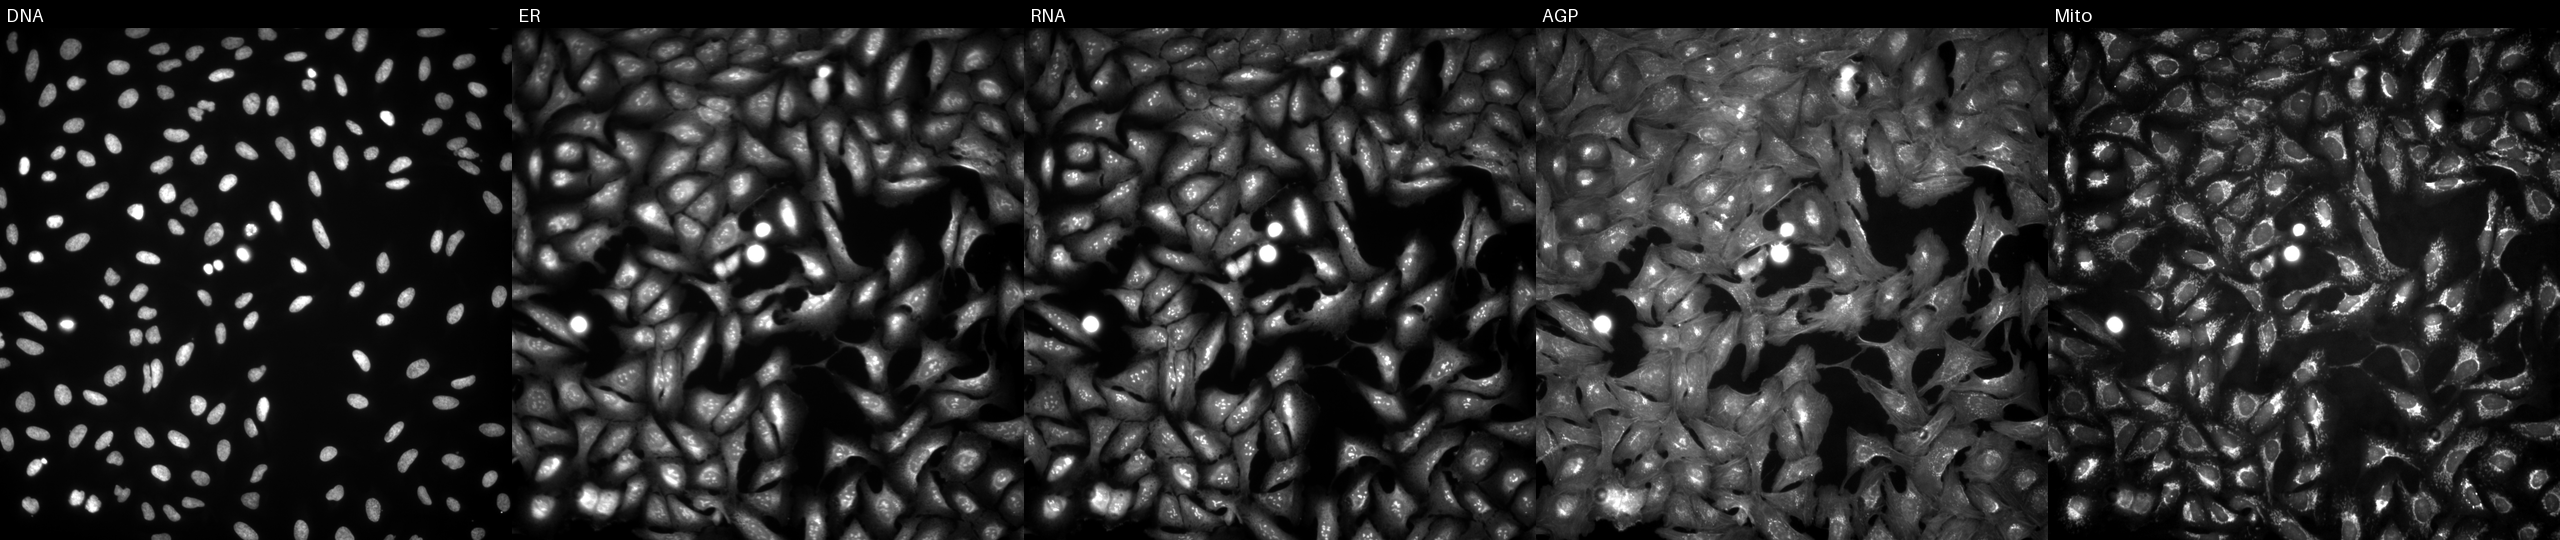
Five-channel Cell Painting image of U2OS cells with TICAM2 overexpressed (ORF). From left to right: Hoechst 33342, concanavalin A, SYTO 14, phalloidin and WGA, MitoTracker.